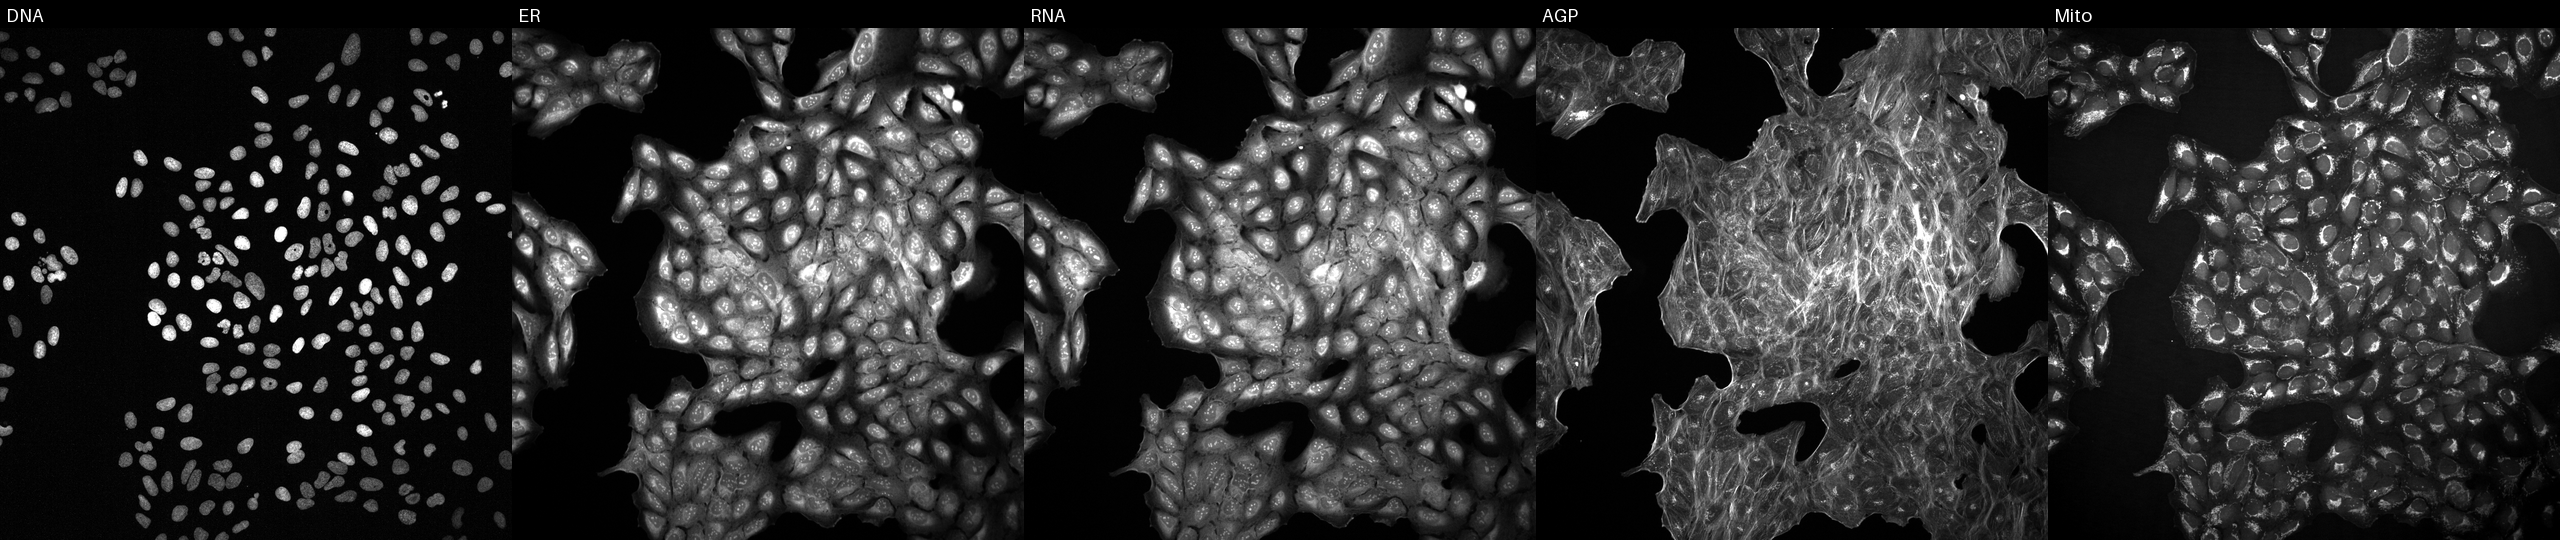
JUMP Cell Painting — TARGET2 plate. U2OS cells perturbed with a small-molecule compound (InChIKey PYNXFZCZUAOOQC-UHFFFAOYSA-N). The five panels, left to right, show DNA, ER, RNA, AGP, and Mito.